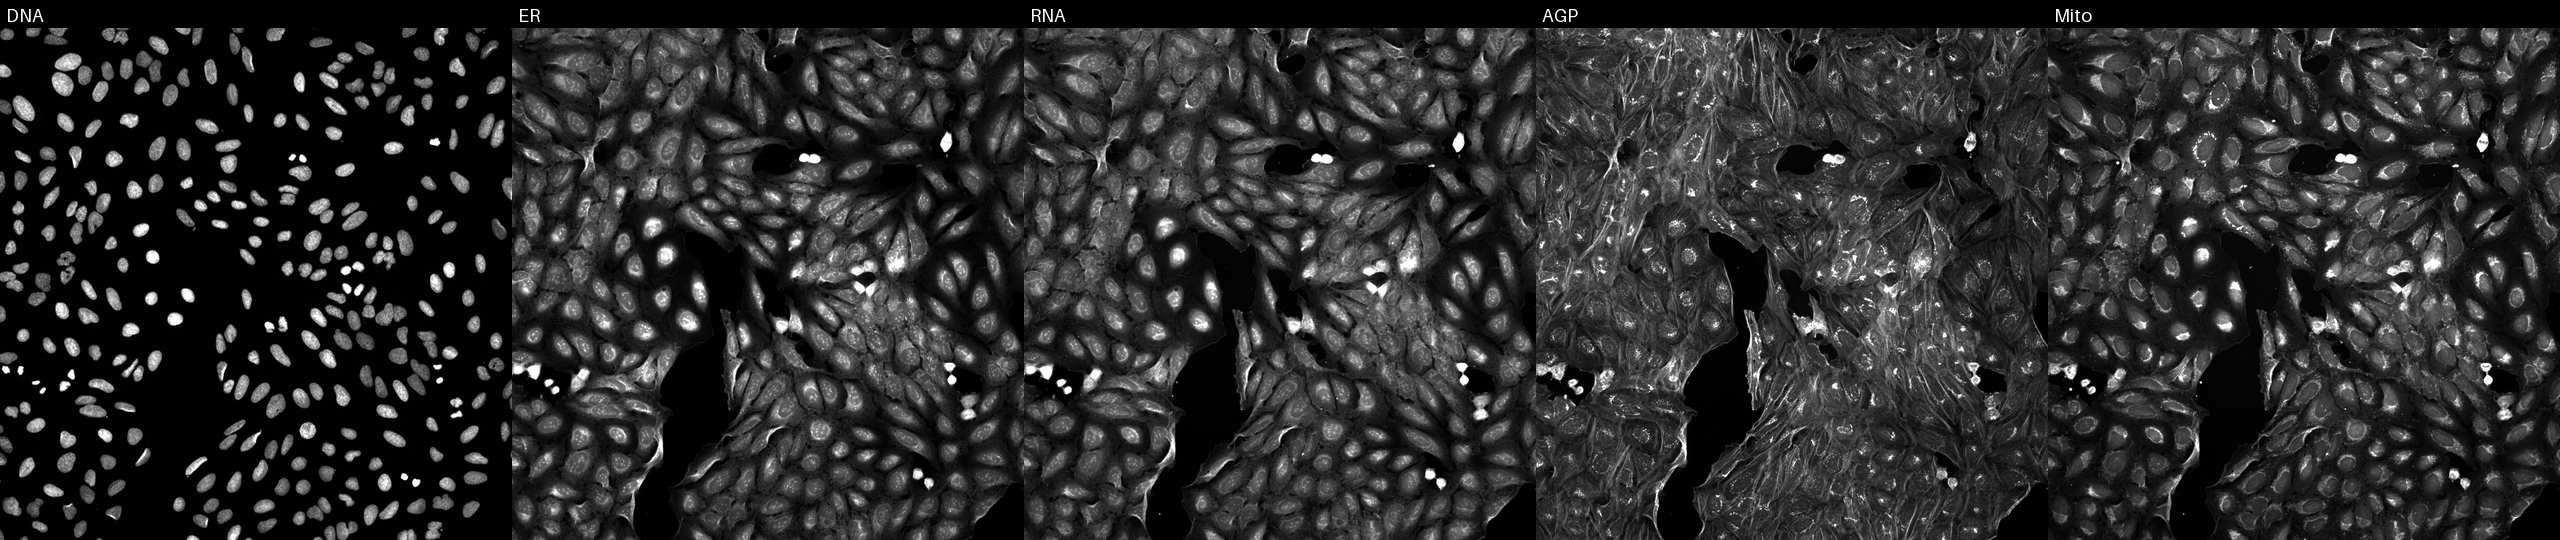
This image strip shows the five Cell Painting channels for a single field of U2OS cells exposed to a small-molecule compound (InChIKey ZXJJXOCMZQSNIU-UHFFFAOYSA-N) [SMILES: Cc1cccc(=NCCNC(=O)C2OCCc3ccccc32)[nH]1] (JUMP id JCP2022_116276). From left to right: Hoechst 33342, concanavalin A, SYTO 14, phalloidin and WGA, MitoTracker.